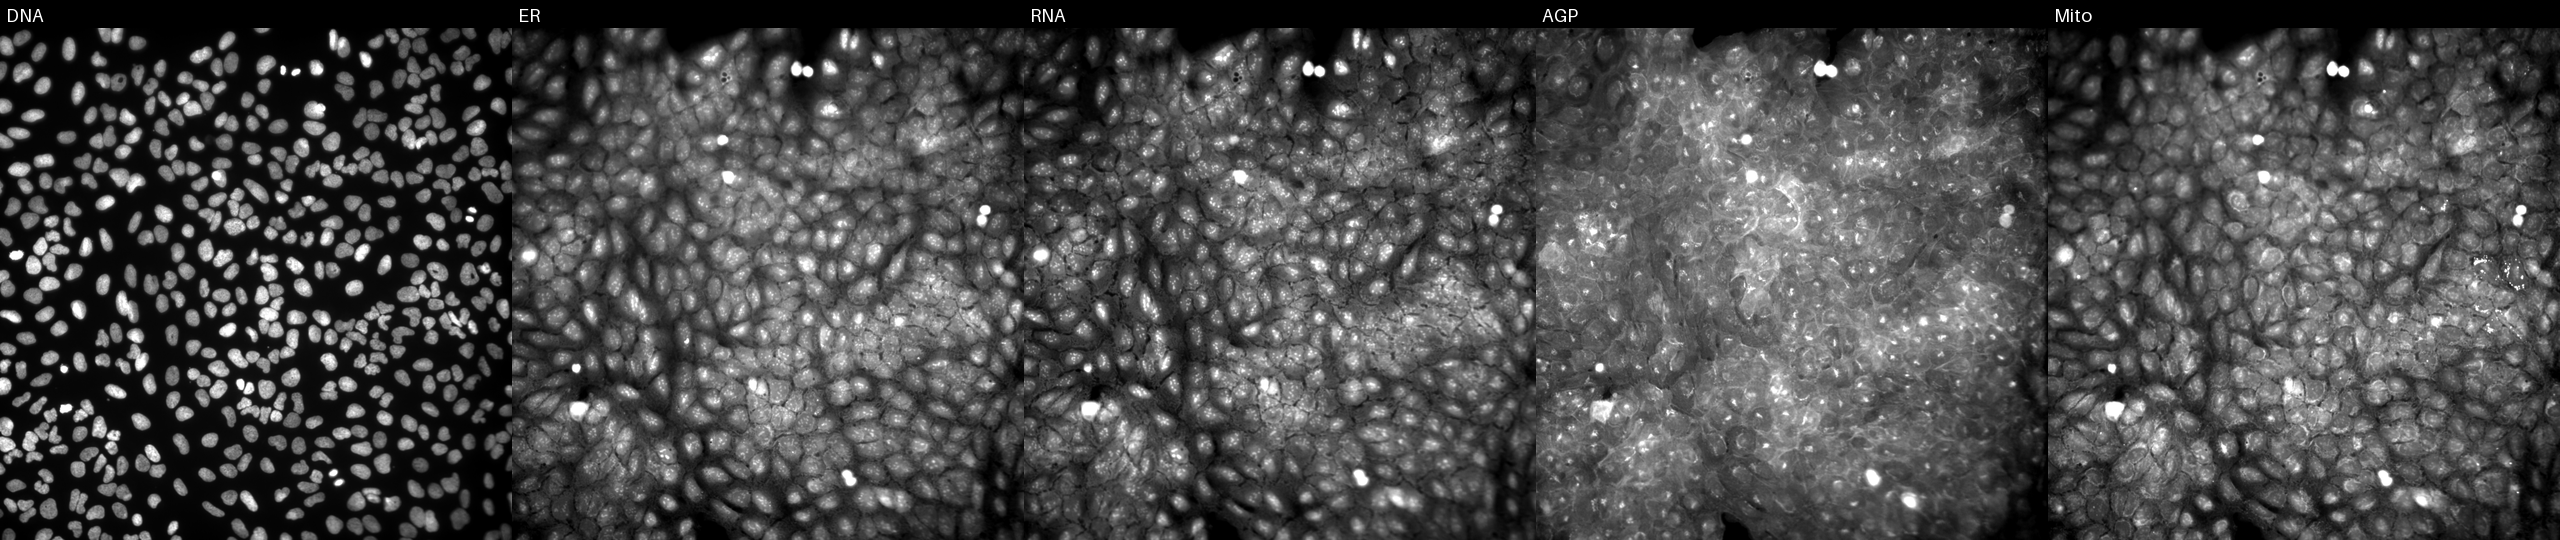
U2OS cells, Cell Painting assay, perturbed with a small-molecule compound (InChIKey HRXZKNPWPDMECN-UHFFFAOYSA-N). From left to right: Hoechst 33342, concanavalin A, SYTO 14, phalloidin and WGA, MitoTracker. Each panel is percentile-stretched 16-bit fluorescence.